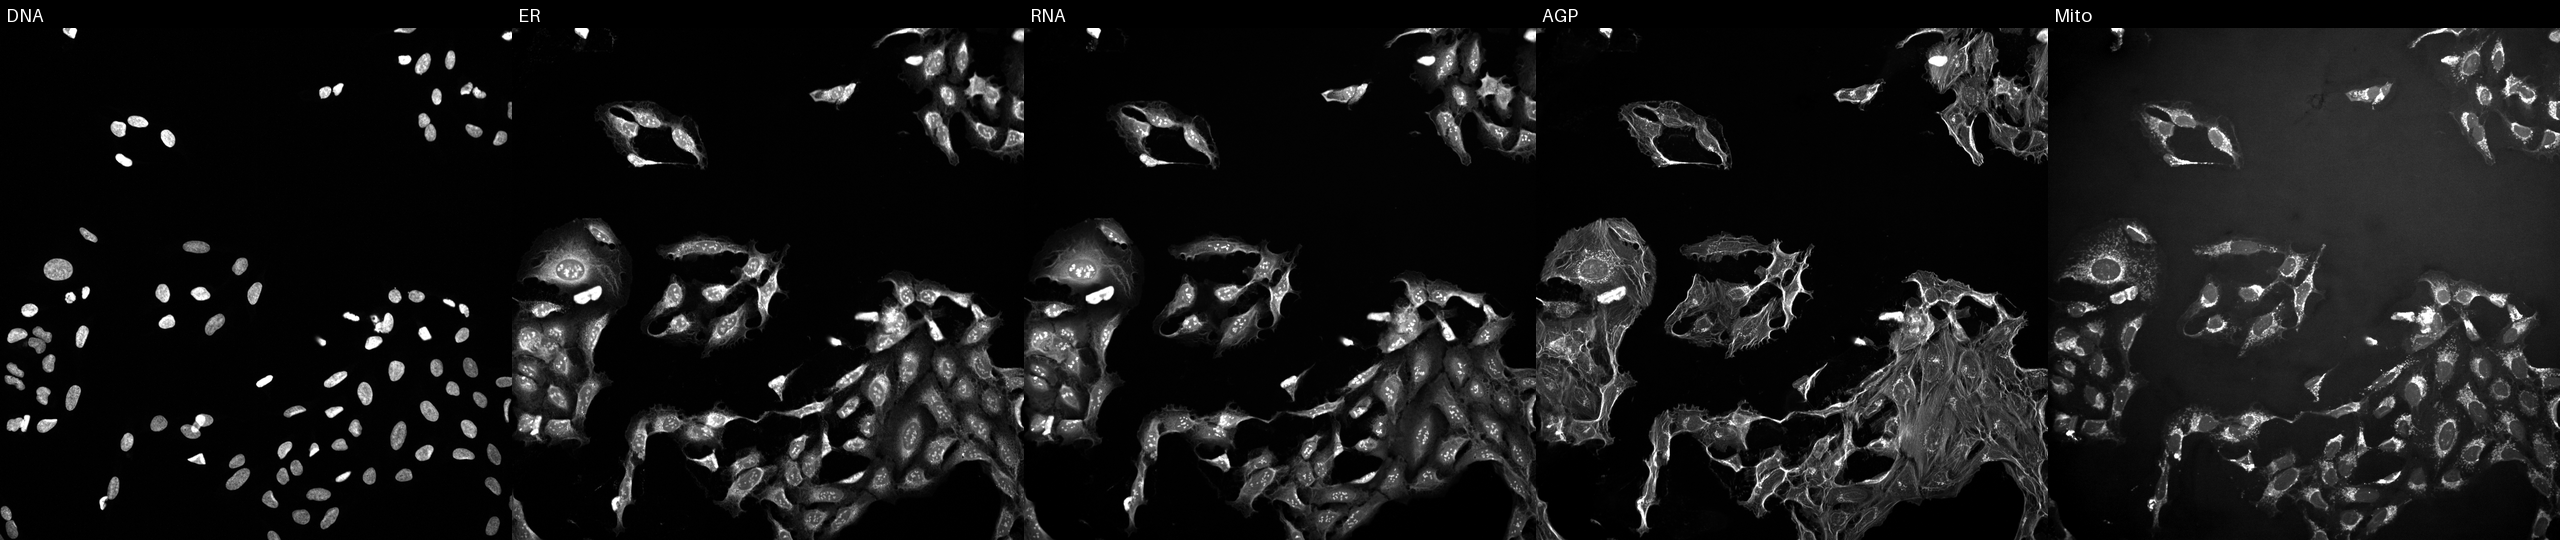
U2OS cells, Cell Painting assay, treated with a small-molecule compound (InChIKey SVMHYHIZWOJKDL-UHFFFAOYSA-N). Channels (left→right): DNA (nuclei); ER (endoplasmic reticulum); RNA (nucleoli and cytoplasmic RNA); AGP (actin cytoskeleton, Golgi, and plasma membrane); Mito (mitochondria). Each panel is percentile-stretched 16-bit fluorescence. Source 10, plate Dest210726-160150, well P12.